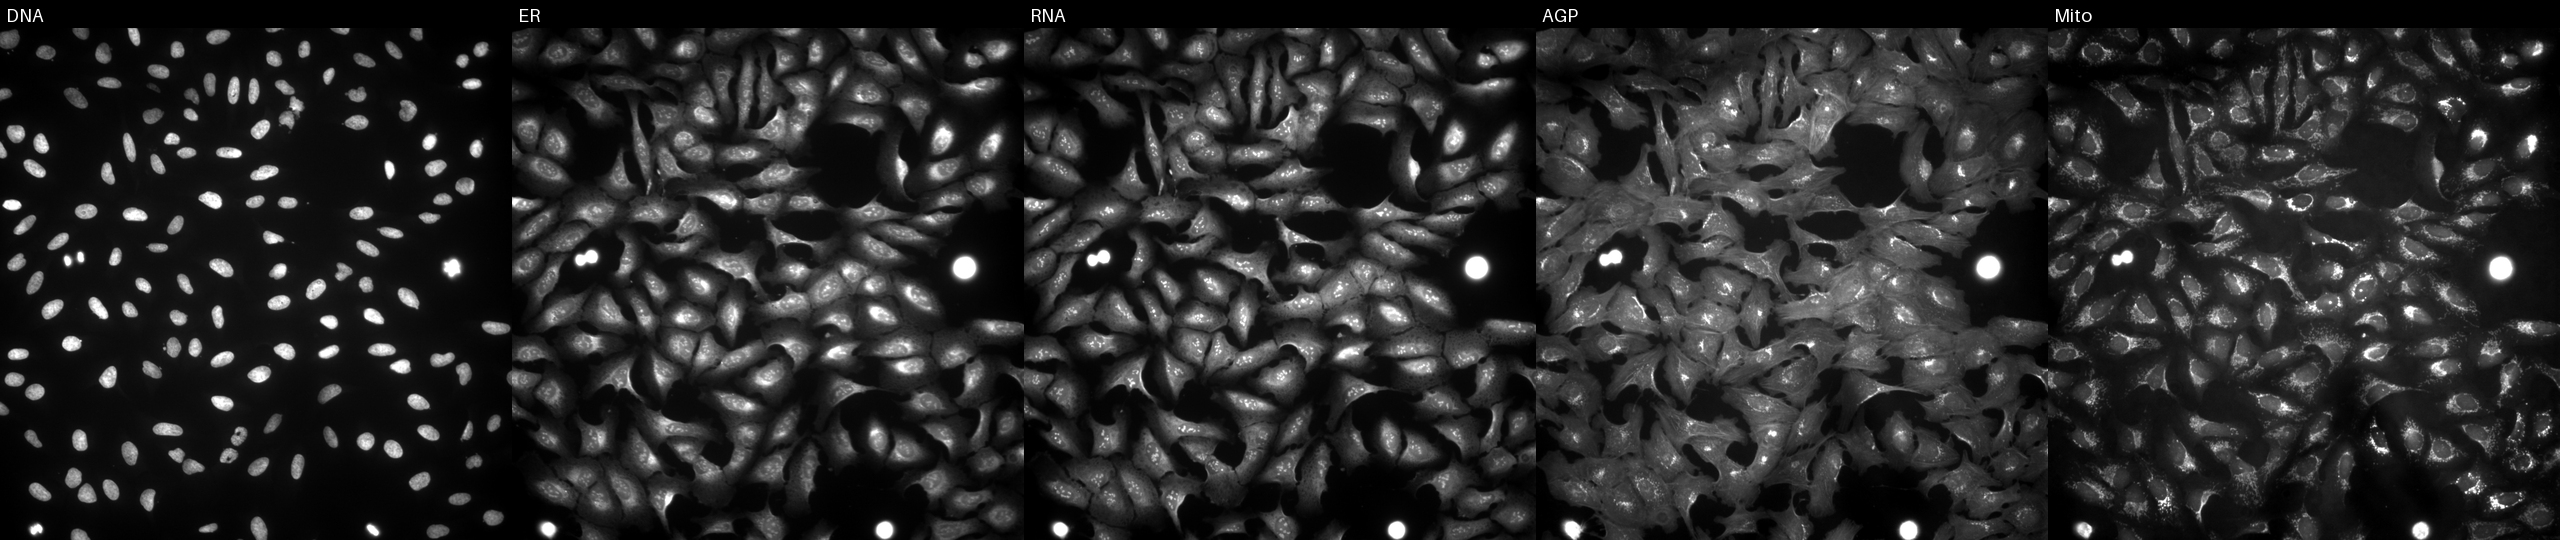
Five-channel Cell Painting image of U2OS cells overexpressing PDK3 via ORF transduction (JUMP id JCP2022_901092). From left to right: Hoechst 33342, concanavalin A, SYTO 14, phalloidin and WGA, MitoTracker.